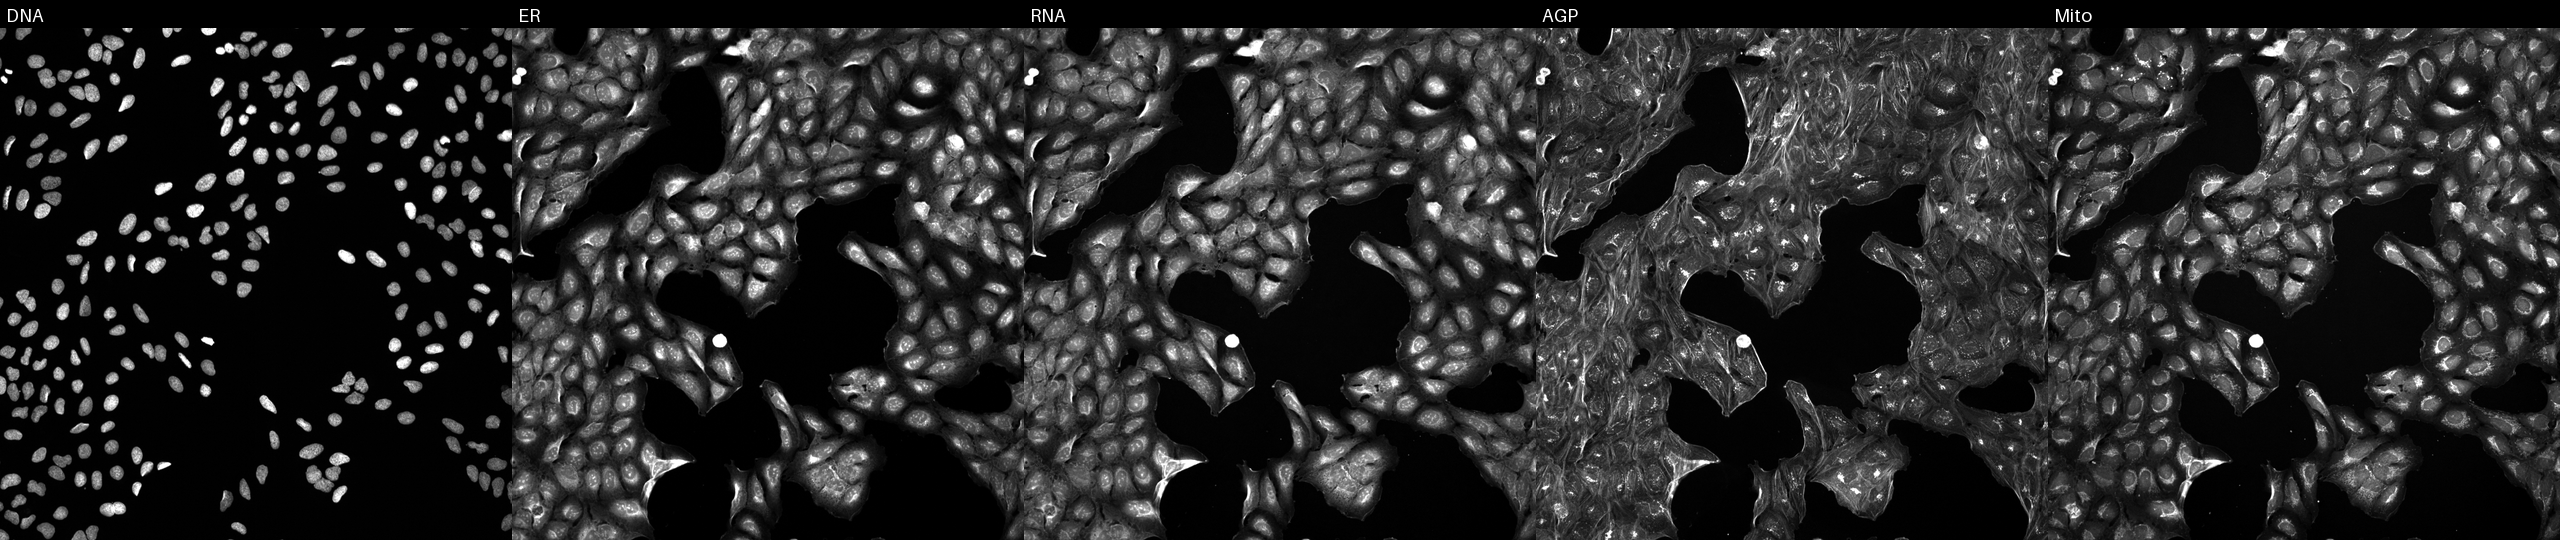
The five panels, left to right, show Hoechst 33342, concanavalin A, SYTO 14, phalloidin and WGA, MitoTracker. U2OS osteosarcoma cells exposed to a small-molecule compound (InChIKey KJRBSWDBPXYHDF-UHFFFAOYSA-N). Cell Painting assay, JUMP-CP dataset.